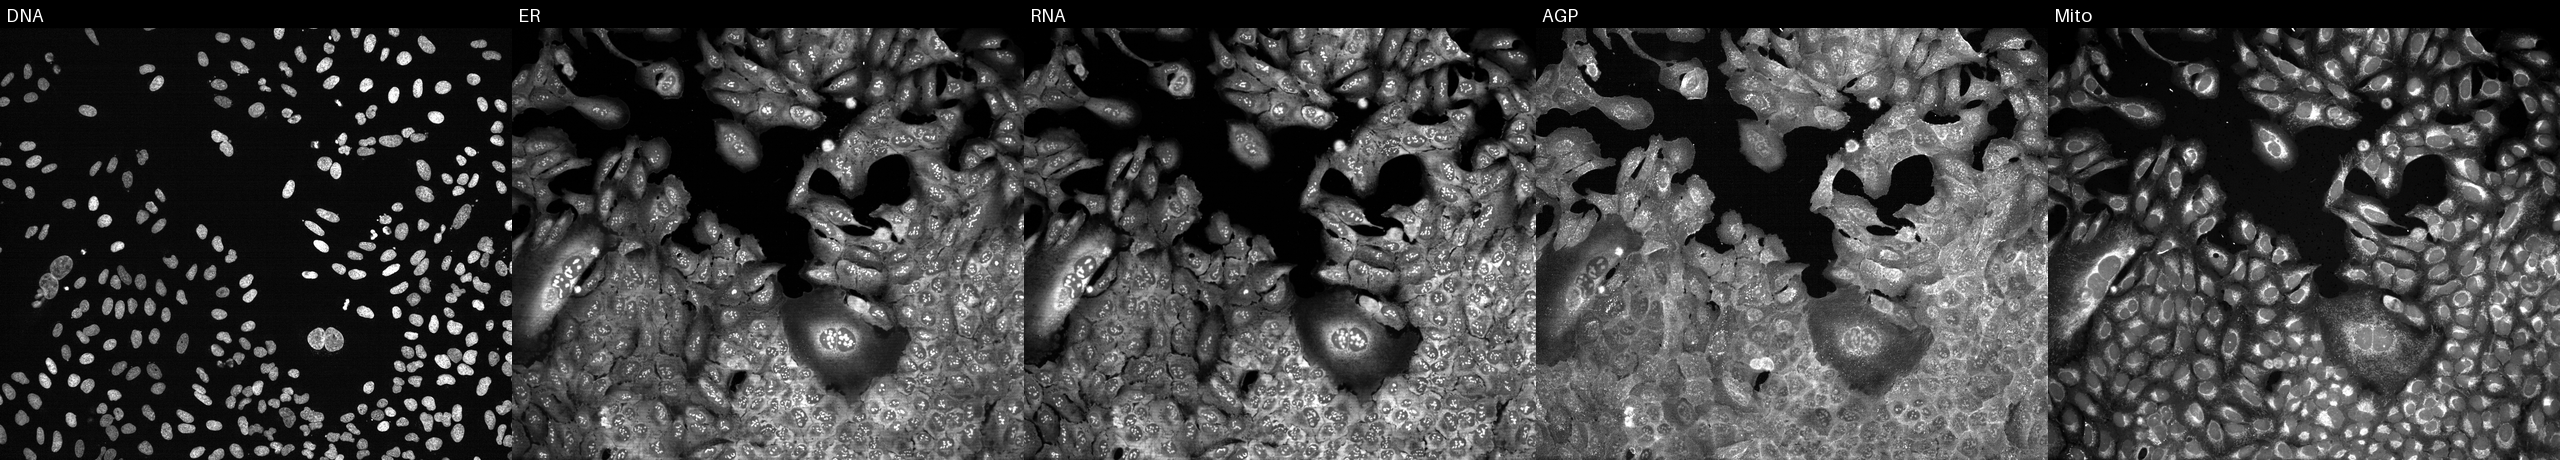
Panels show, left to right, DNA, ER, RNA, AGP, and Mito. U2OS osteosarcoma cells following CRISPR knockout of ANG. Cell Painting assay, JUMP-CP dataset.